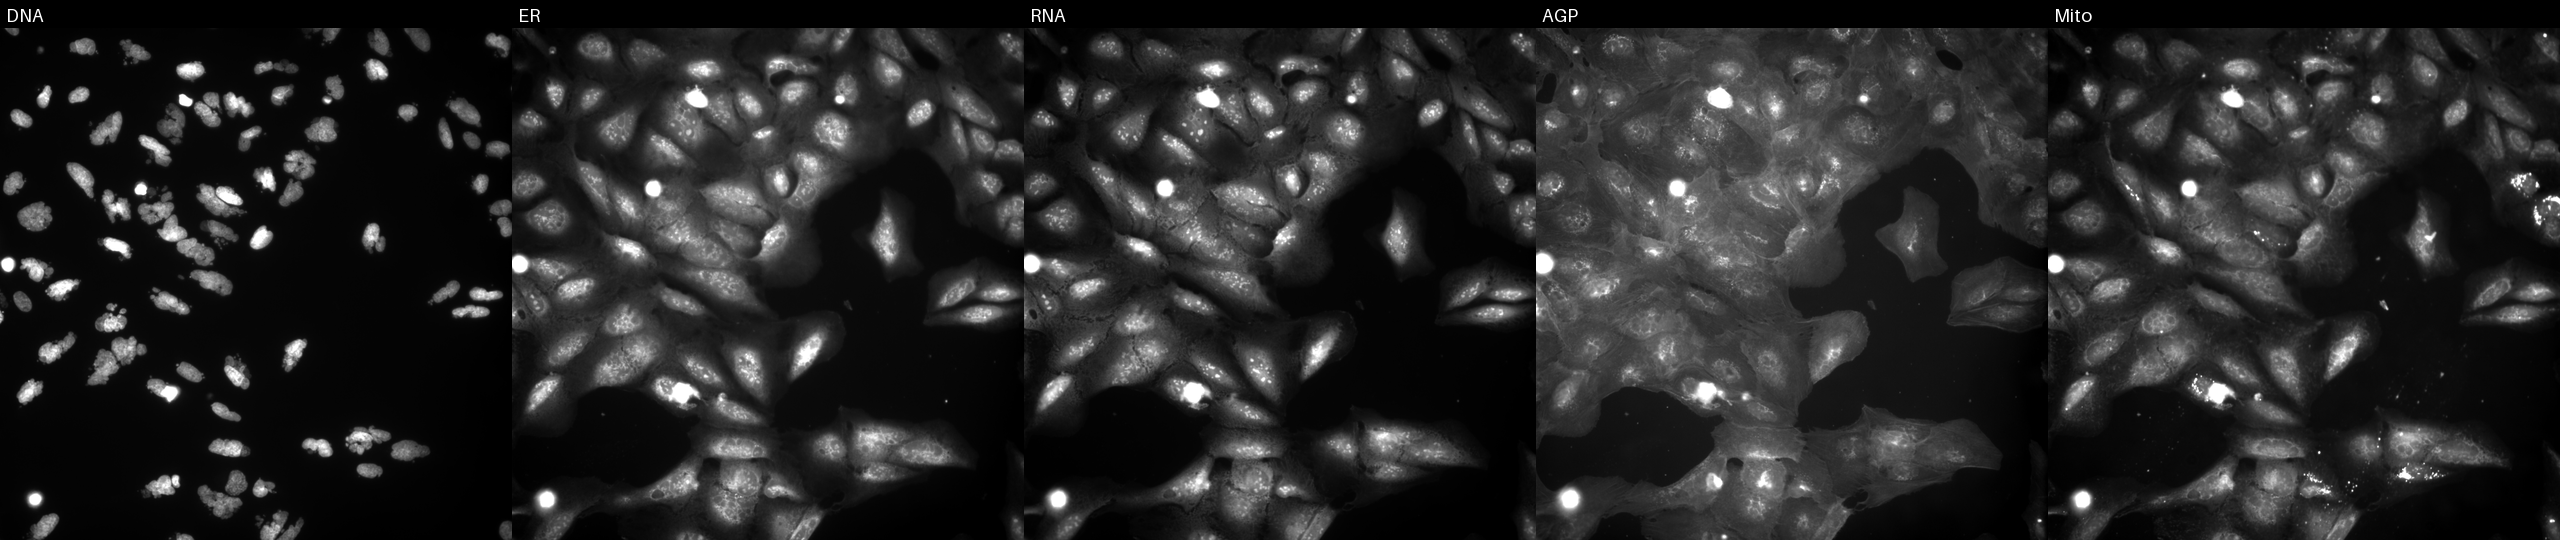
JUMP Cell Painting — COMPOUND plate. U2OS cells exposed to the positive-control compound AMG900 (JUMP id JCP2022_037716). From left to right: Hoechst 33342, concanavalin A, SYTO 14, phalloidin and WGA, MitoTracker.